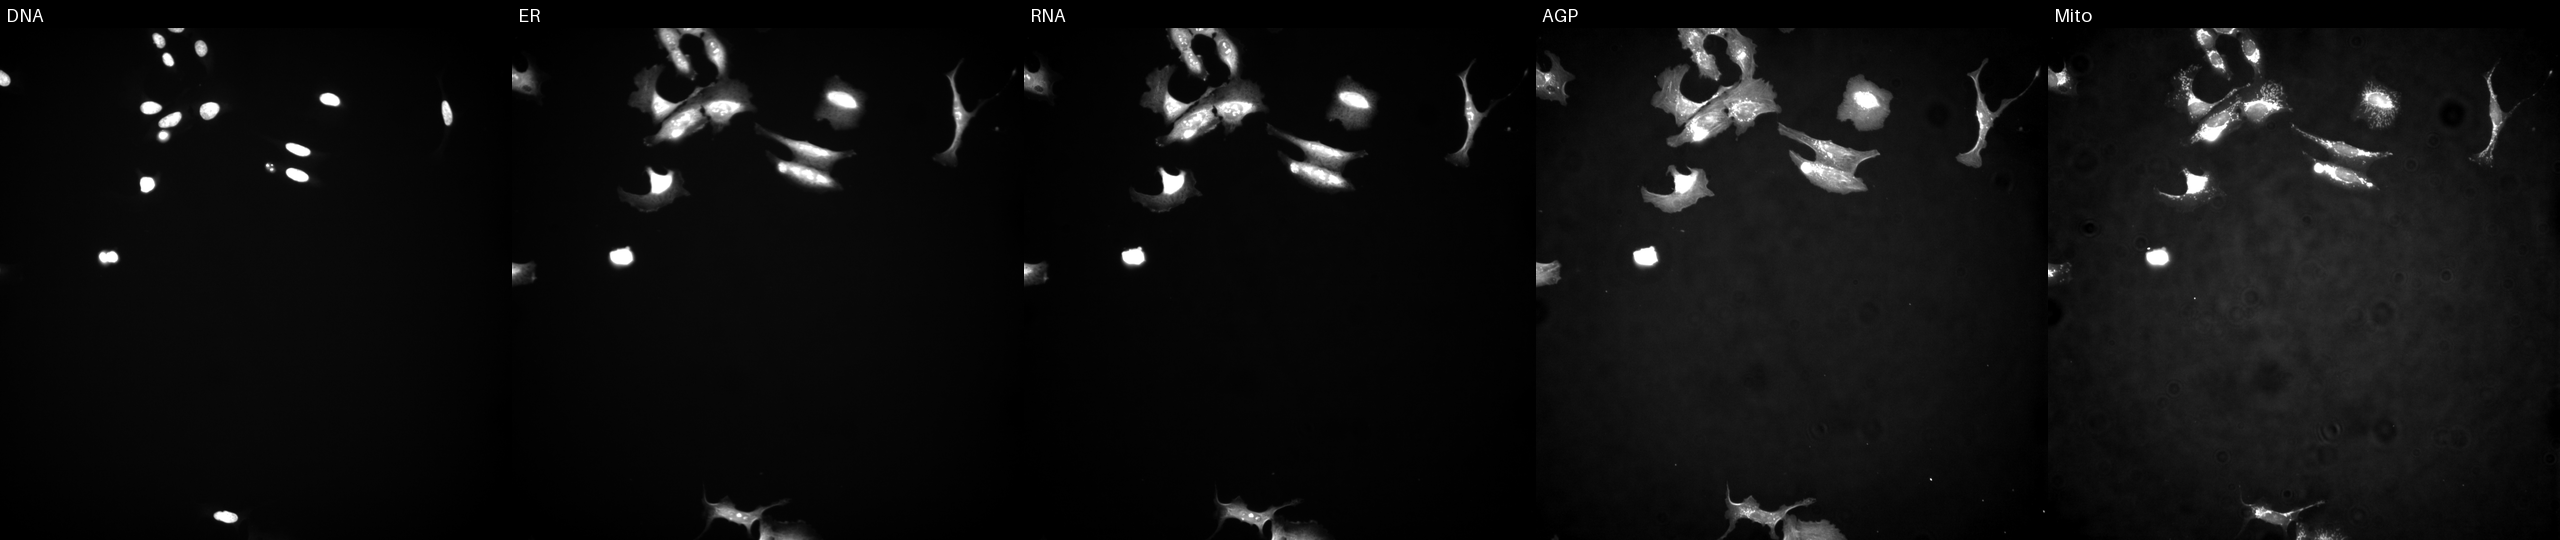
U2OS cells, Cell Painting assay, overexpressing ZMYND11 via ORF transduction. Panels show, left to right, DNA, ER, RNA, AGP, and Mito. Each panel is percentile-stretched 16-bit fluorescence. Source 4, plate BR00117035, well I13.